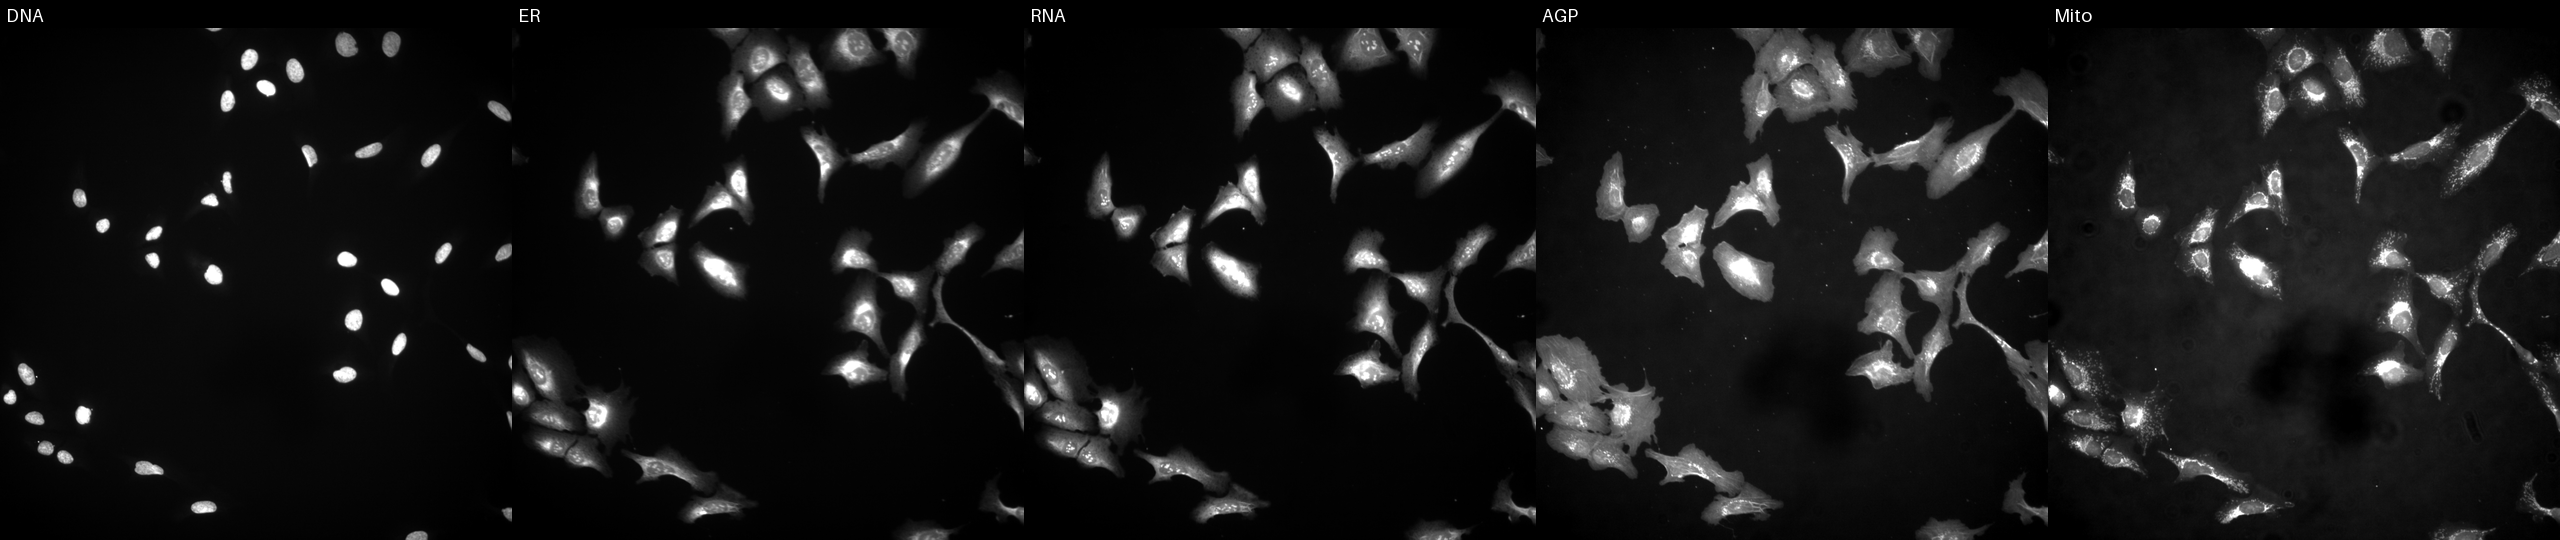
JUMP Cell Painting — ORF plate. U2OS cells transduced with an ORF construct for CD180 (JUMP id JCP2022_906126). Panels show, left to right, DNA (nuclei); ER (endoplasmic reticulum); RNA (nucleoli and cytoplasmic RNA); AGP (actin cytoskeleton, Golgi, and plasma membrane); Mito (mitochondria).